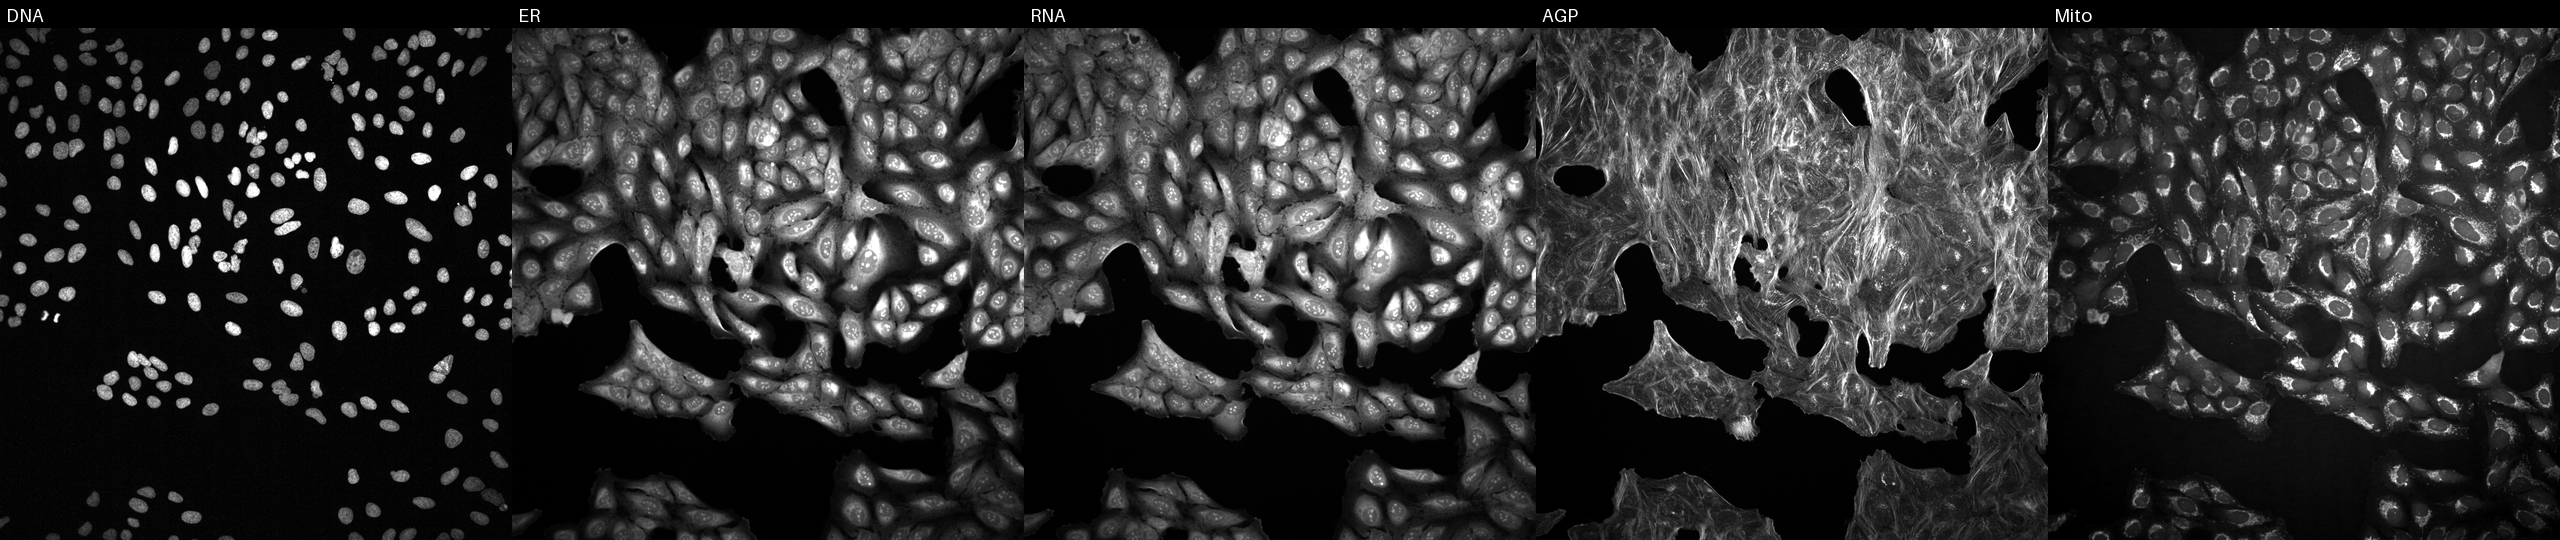
This image strip shows the five Cell Painting channels for a single field of U2OS cells with an unidentified perturbation (not annotated in JUMP metadata). Panels show, left to right, Hoechst 33342, concanavalin A, SYTO 14, phalloidin and WGA, MitoTracker. Source 2, plate 1053601756, well J05.